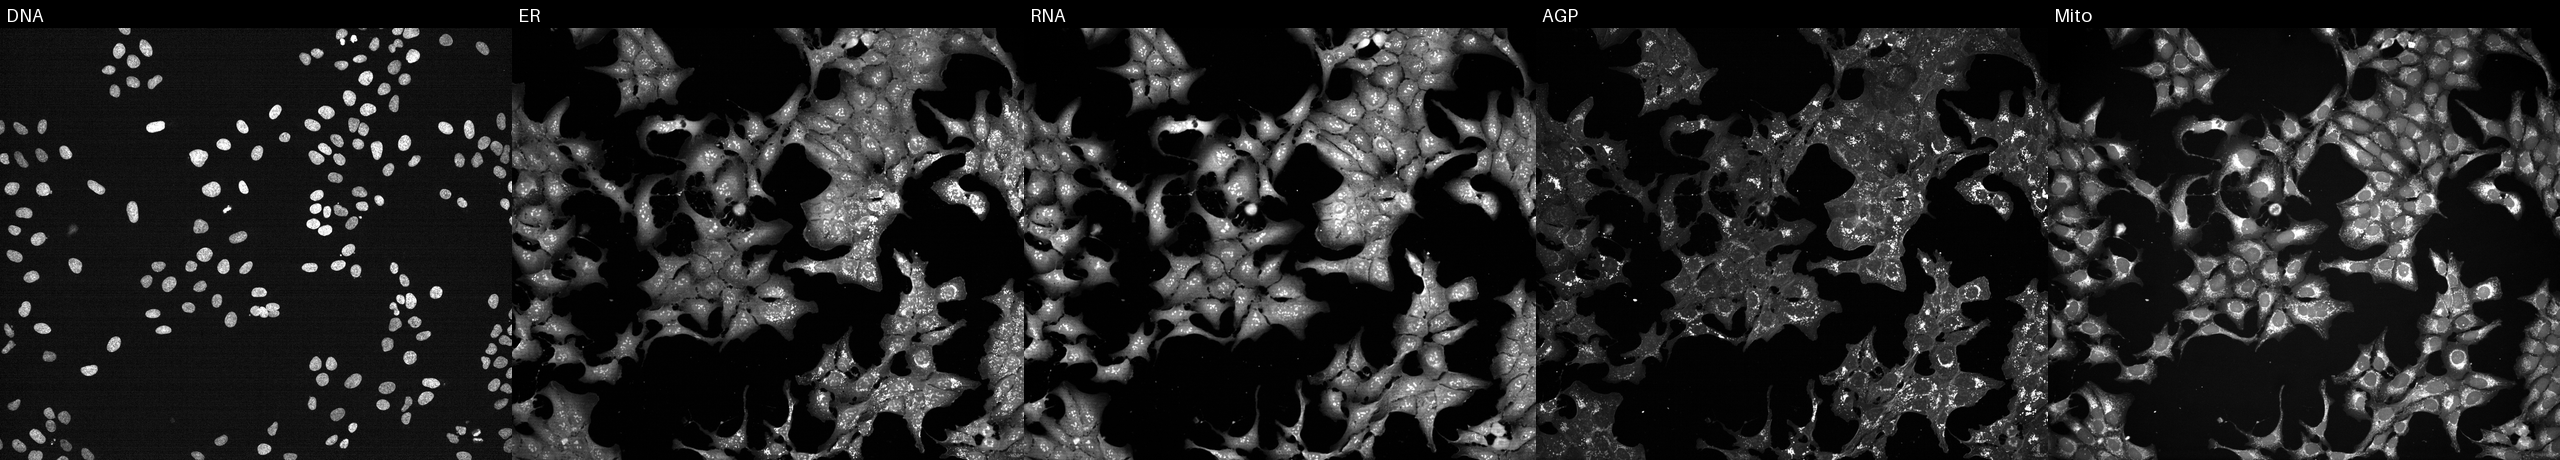
High-content fluorescence microscopy (Cell Painting). Cell line: U2OS. Perturbation: exposed to a small-molecule compound (InChIKey ZYVXTMKTGDARKR-UHFFFAOYSA-N) (JUMP id JCP2022_116560). The five panels, left to right, show DNA (nuclei); ER (endoplasmic reticulum); RNA (nucleoli and cytoplasmic RNA); AGP (actin cytoskeleton, Golgi, and plasma membrane); Mito (mitochondria). Source 7, plate CP2-SC1-25, well J09.